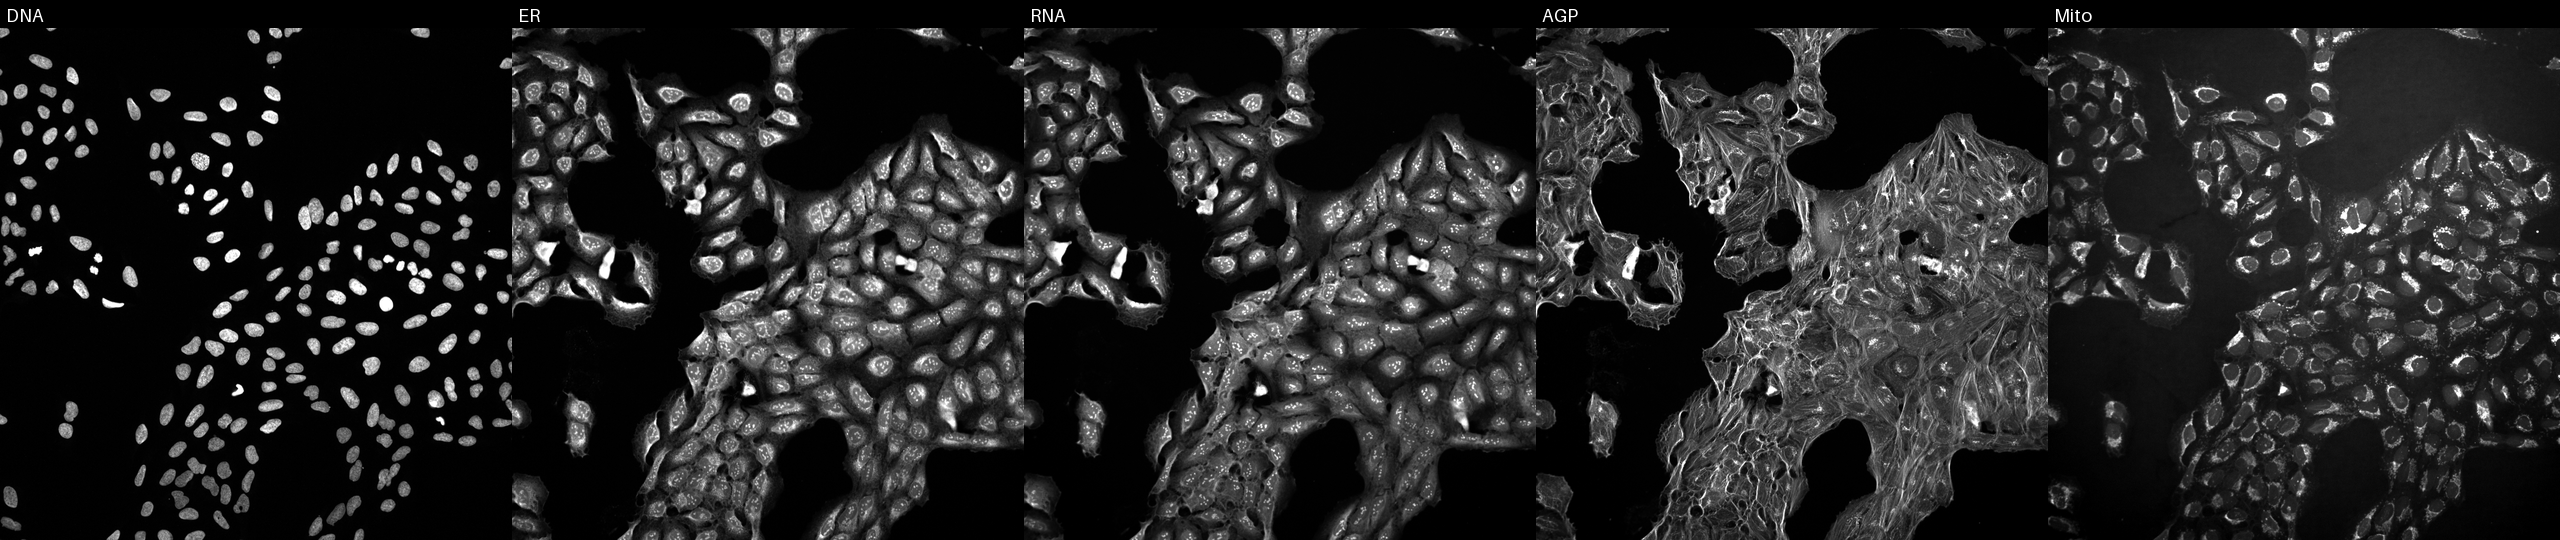
Channels (left→right): Hoechst 33342, concanavalin A, SYTO 14, phalloidin and WGA, MitoTracker. U2OS osteosarcoma cells exposed to a small-molecule compound. Cell Painting assay, JUMP-CP dataset. Source 10, plate Dest210727-153003, well C05.